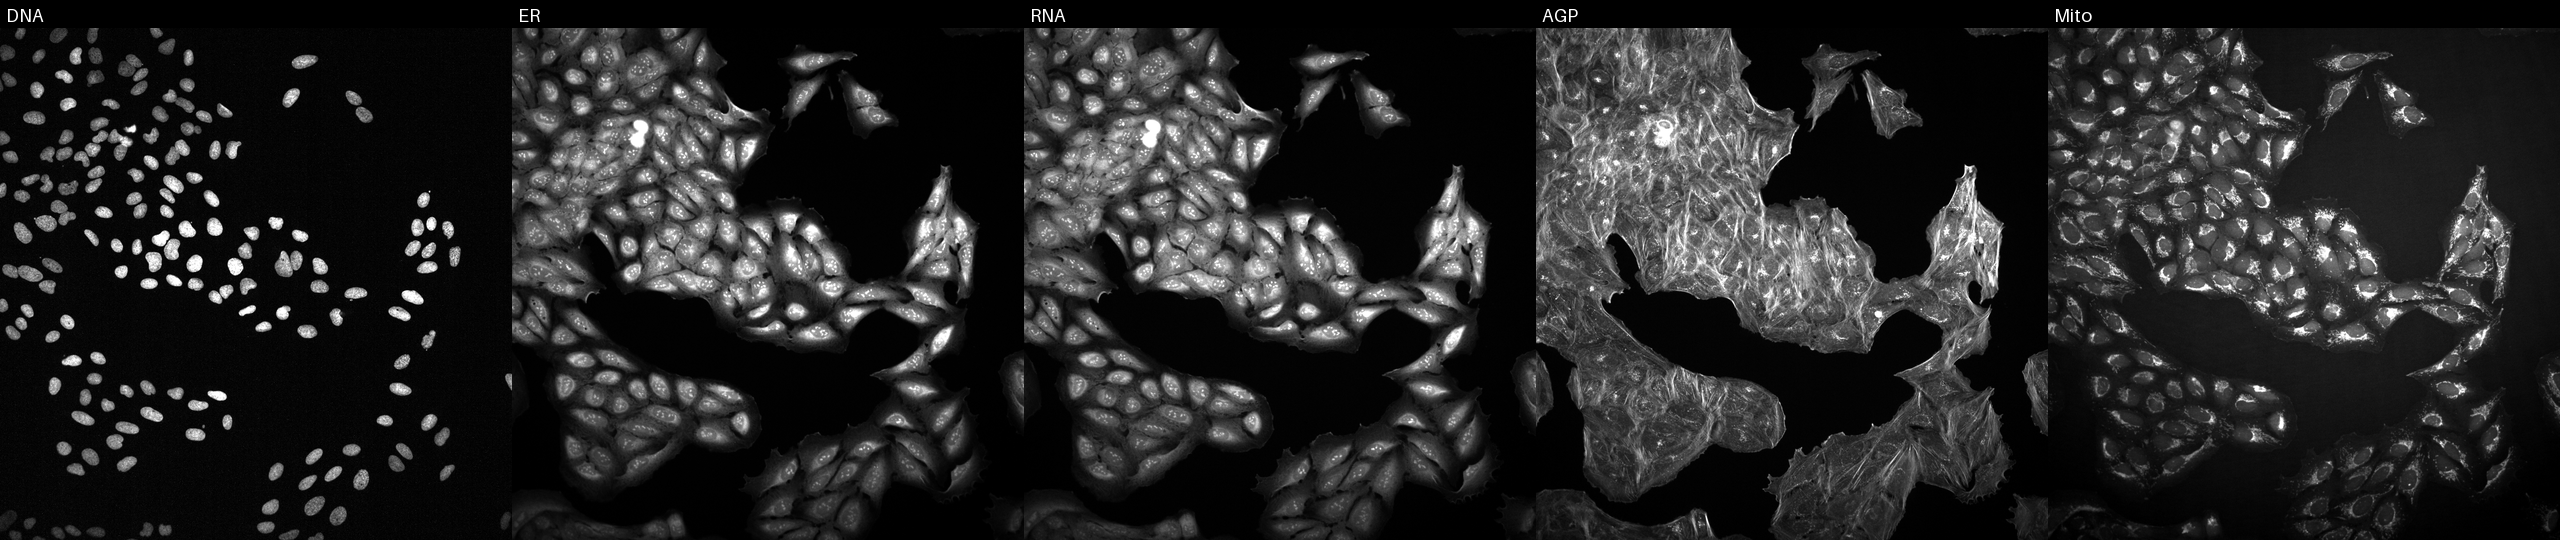
JUMP Cell Painting — COMPOUND plate. U2OS cells treated with a small-molecule compound (InChIKey YSGIFZJMKDXWPY-UHFFFAOYSA-N) (JUMP id JCP2022_110515). From left to right: DNA (nuclei); ER (endoplasmic reticulum); RNA (nucleoli and cytoplasmic RNA); AGP (actin cytoskeleton, Golgi, and plasma membrane); Mito (mitochondria). Source 2, plate 1053601756, well A05.